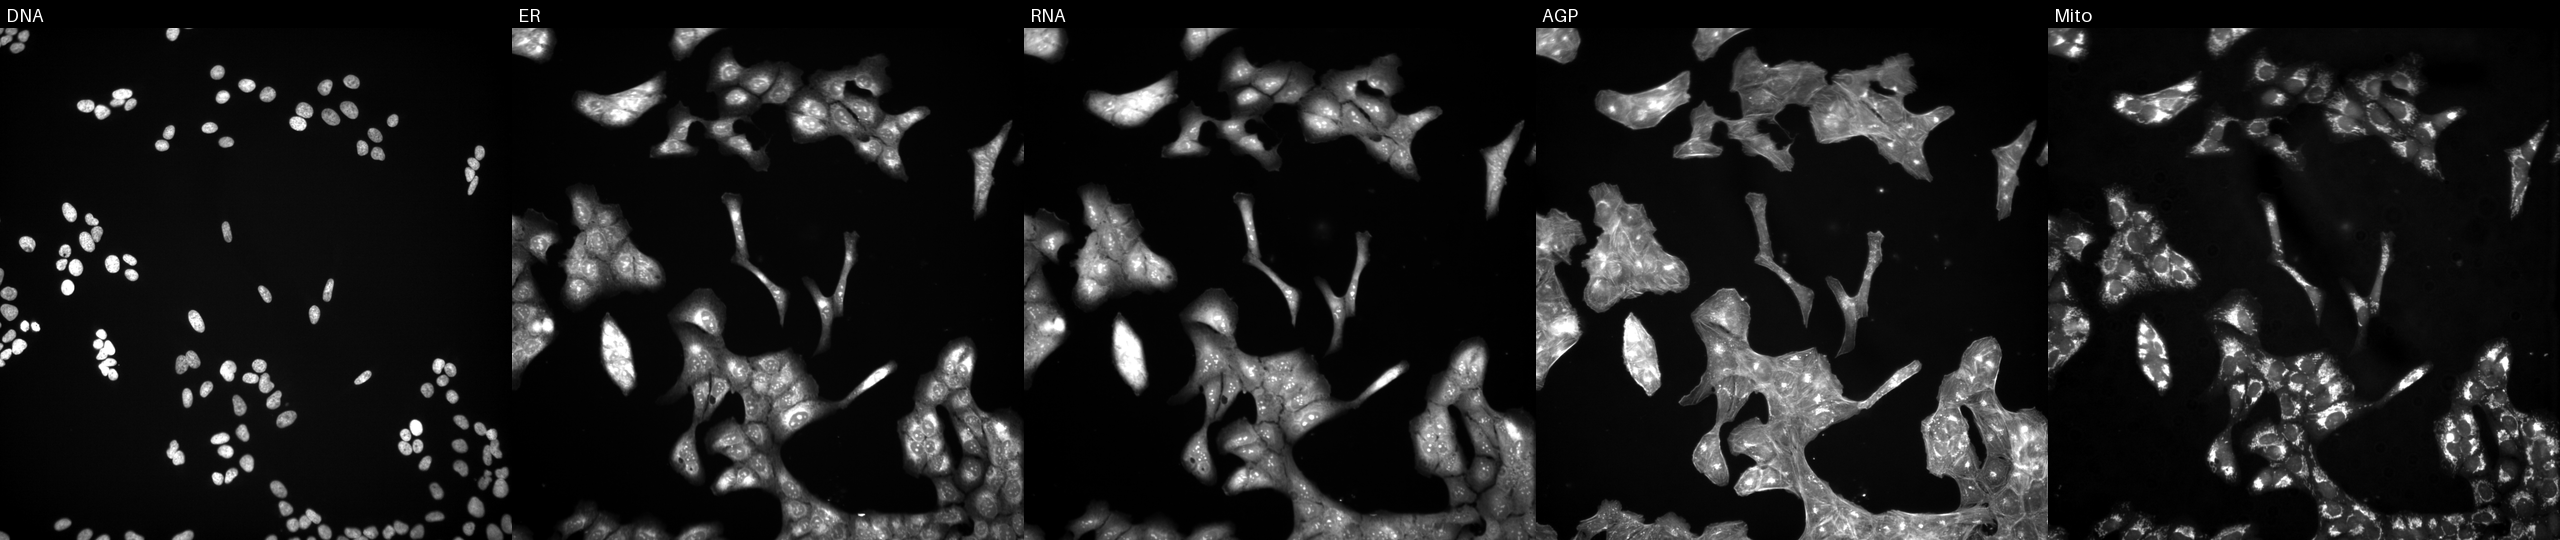
U2OS cells, Cell Painting assay, treated with a small-molecule compound. Channels (left→right): DNA, ER, RNA, AGP, and Mito. Each panel is percentile-stretched 16-bit fluorescence.